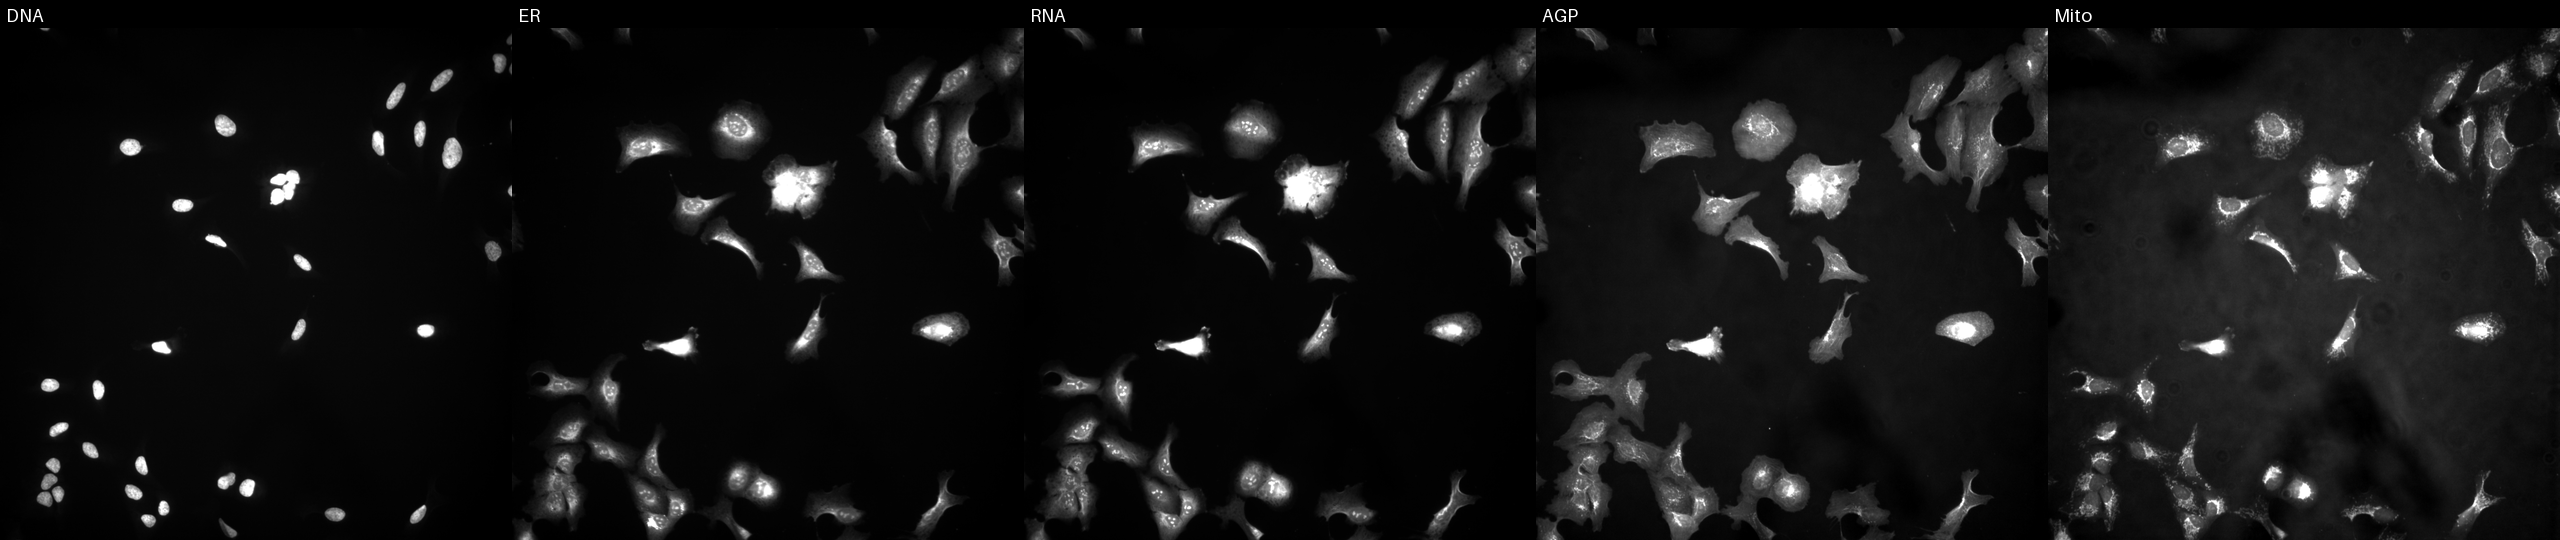
Five-channel Cell Painting image of U2OS cells transduced with an ORF construct for KHDC1. Panels show, left to right, DNA, ER, RNA, AGP, and Mito.